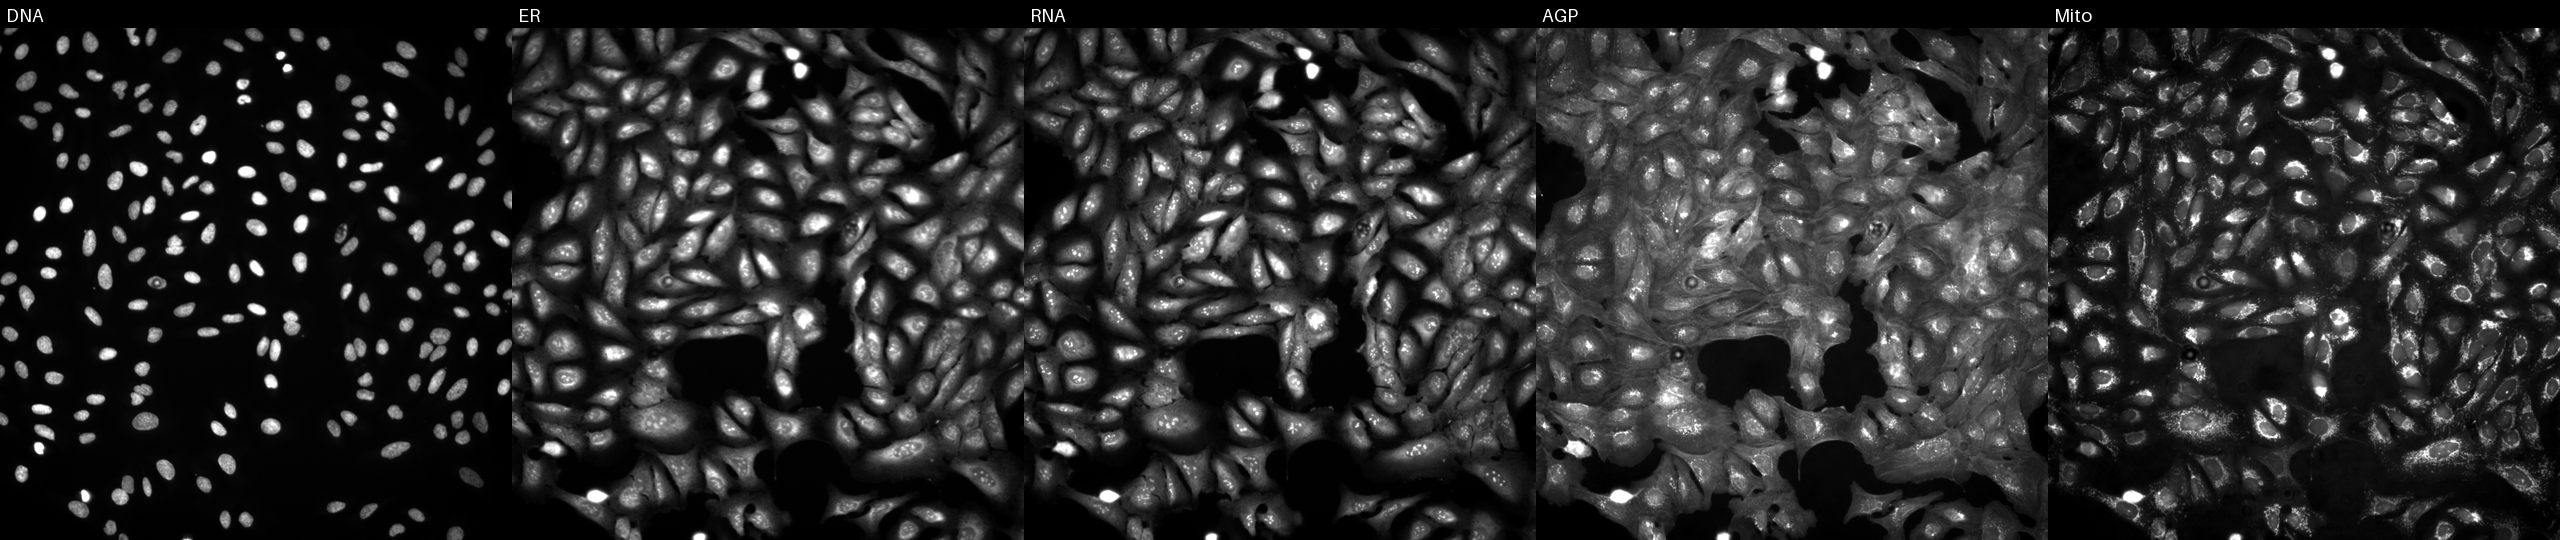
Five-channel Cell Painting image of U2OS cells untreated (empty-well control). Channels (left→right): DNA (nuclei); ER (endoplasmic reticulum); RNA (nucleoli and cytoplasmic RNA); AGP (actin cytoskeleton, Golgi, and plasma membrane); Mito (mitochondria).